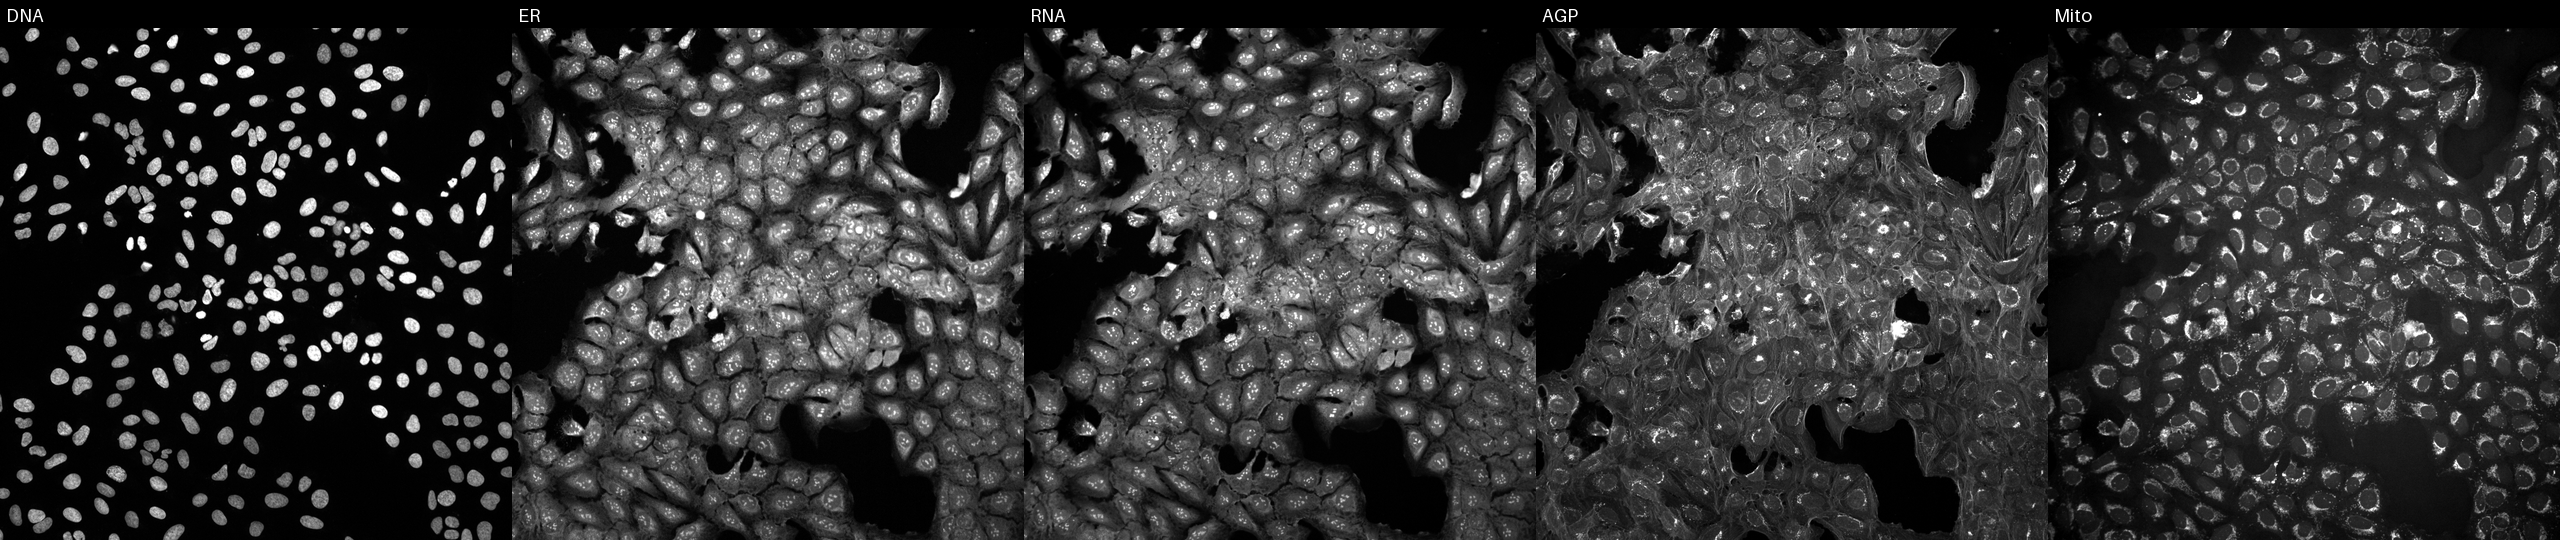
JUMP Cell Painting — COMPOUND plate. U2OS cells treated with a small-molecule compound (InChIKey XXVFXPKWAVZYIJ-UHFFFAOYSA-N) (JUMP id JCP2022_106760). The five panels, left to right, show DNA (nuclei); ER (endoplasmic reticulum); RNA (nucleoli and cytoplasmic RNA); AGP (actin cytoskeleton, Golgi, and plasma membrane); Mito (mitochondria). Source 10, plate Dest210531-152149, well O06.